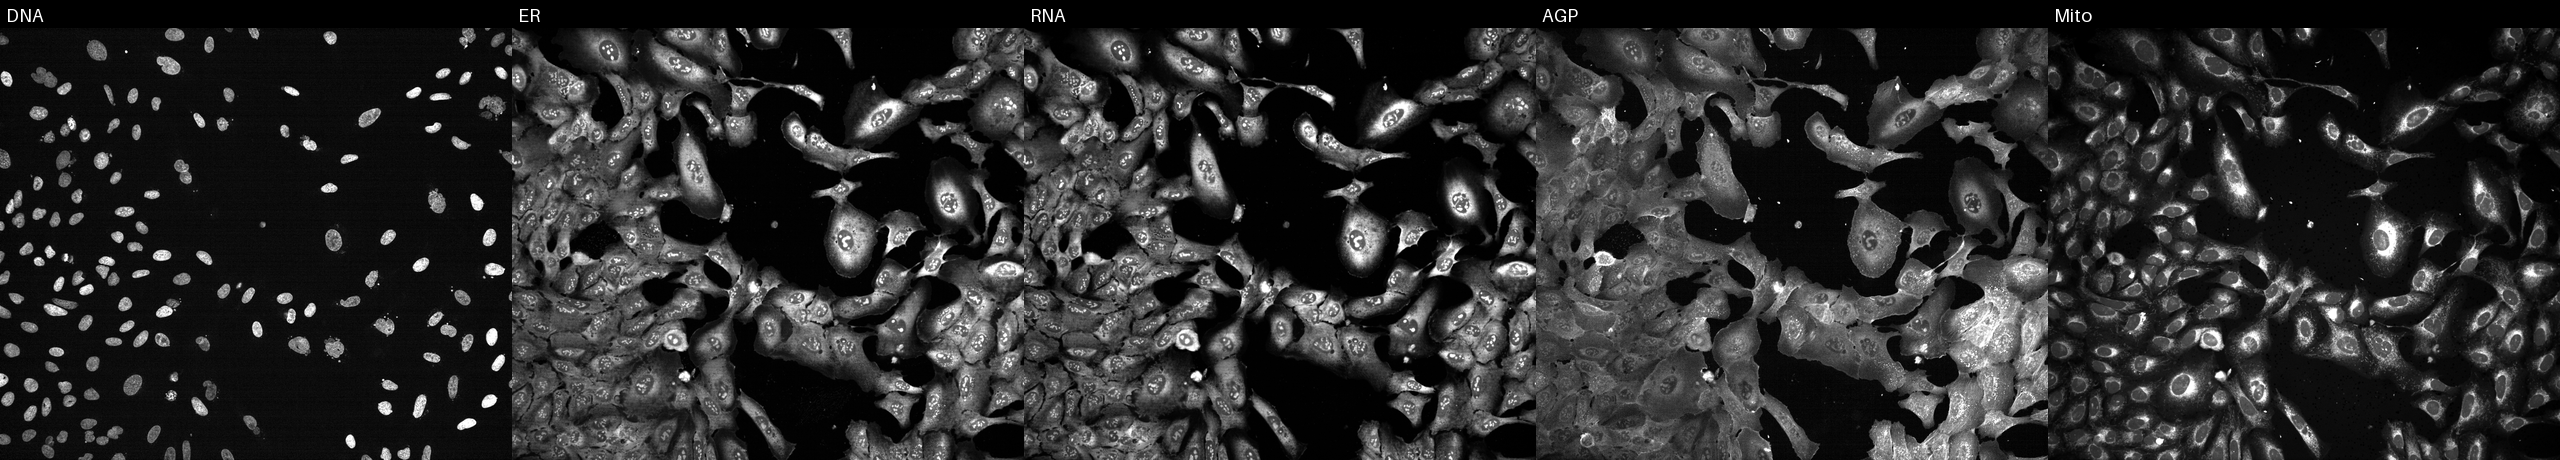
JUMP Cell Painting — CRISPR plate. U2OS cells CRISPR-edited to disrupt APRT (JUMP id JCP2022_800533). Channels (left→right): Hoechst 33342, concanavalin A, SYTO 14, phalloidin and WGA, MitoTracker.